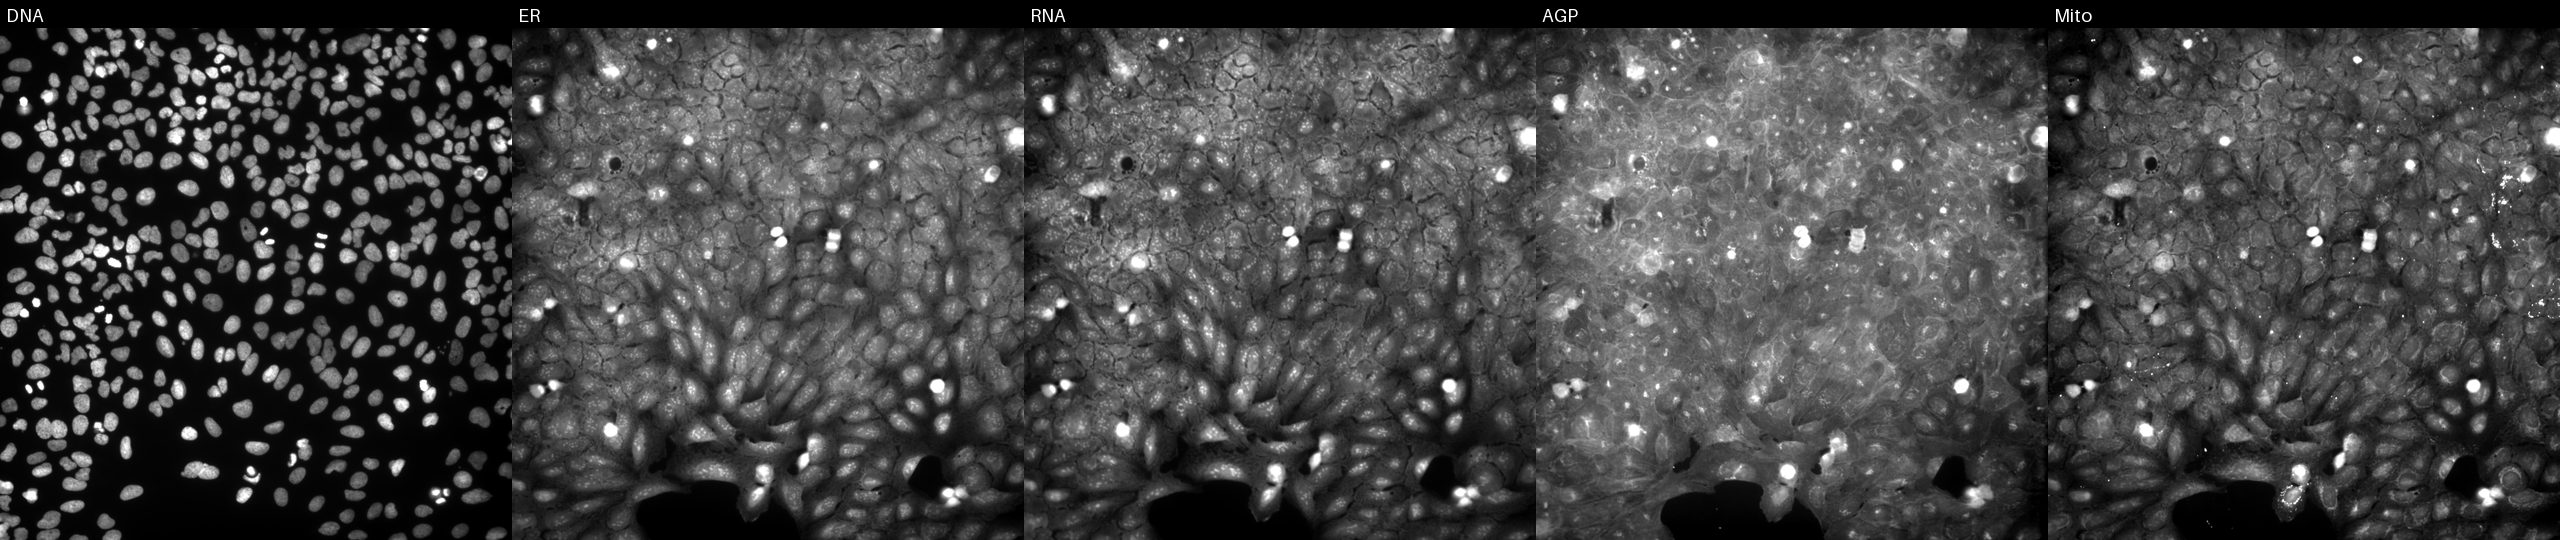
Panels show, left to right, Hoechst 33342, concanavalin A, SYTO 14, phalloidin and WGA, MitoTracker. U2OS osteosarcoma cells treated with a small-molecule compound (InChIKey LXWQMUPFABBVQK-UHFFFAOYSA-N) (JUMP id JCP2022_052417). Cell Painting assay, JUMP-CP dataset.